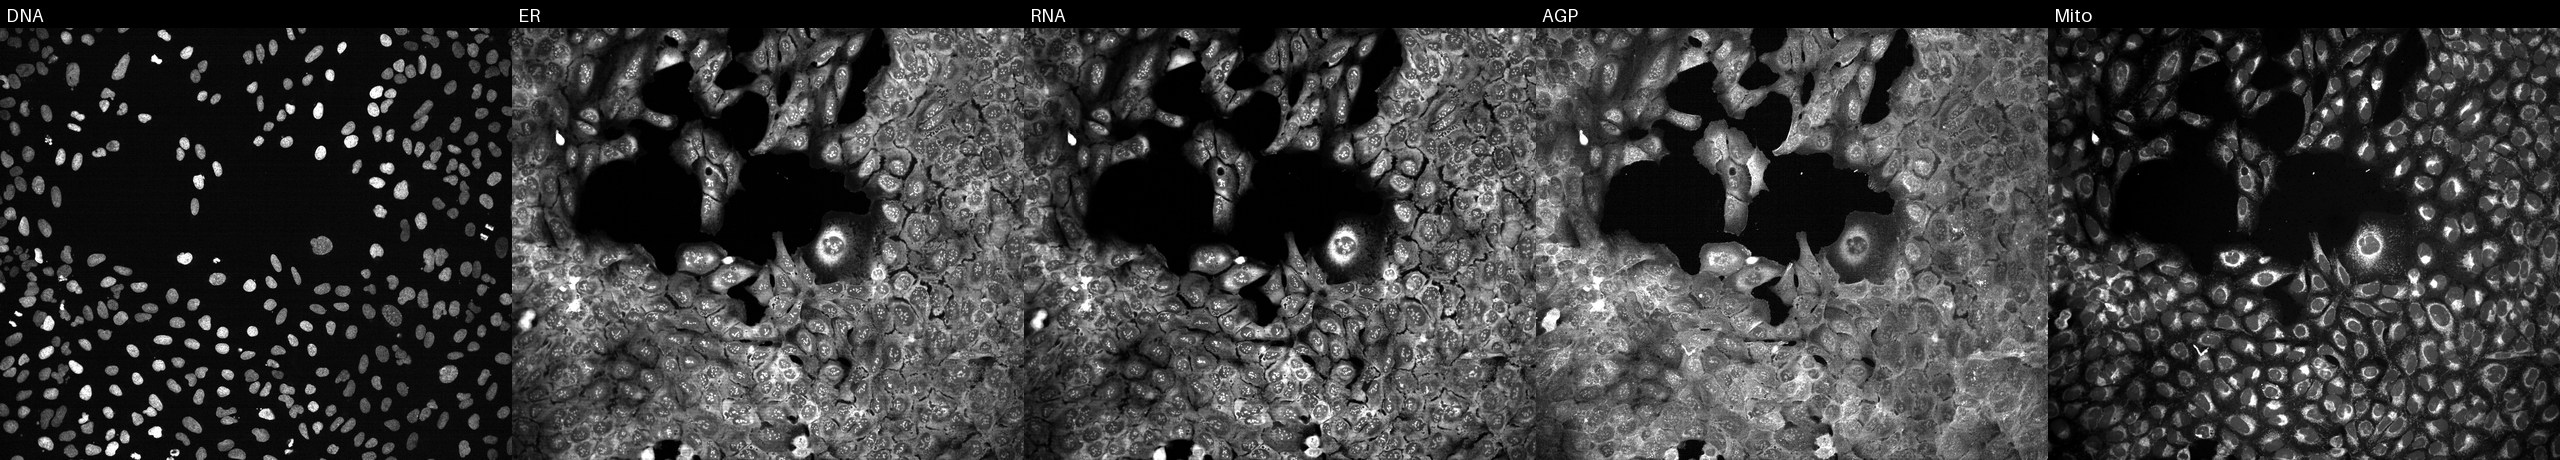
Five-channel Cell Painting image of U2OS cells CRISPR-edited to disrupt CHST13. From left to right: DNA, ER, RNA, AGP, and Mito. Source 13, plate CP-CC9-R3-02, well K22.